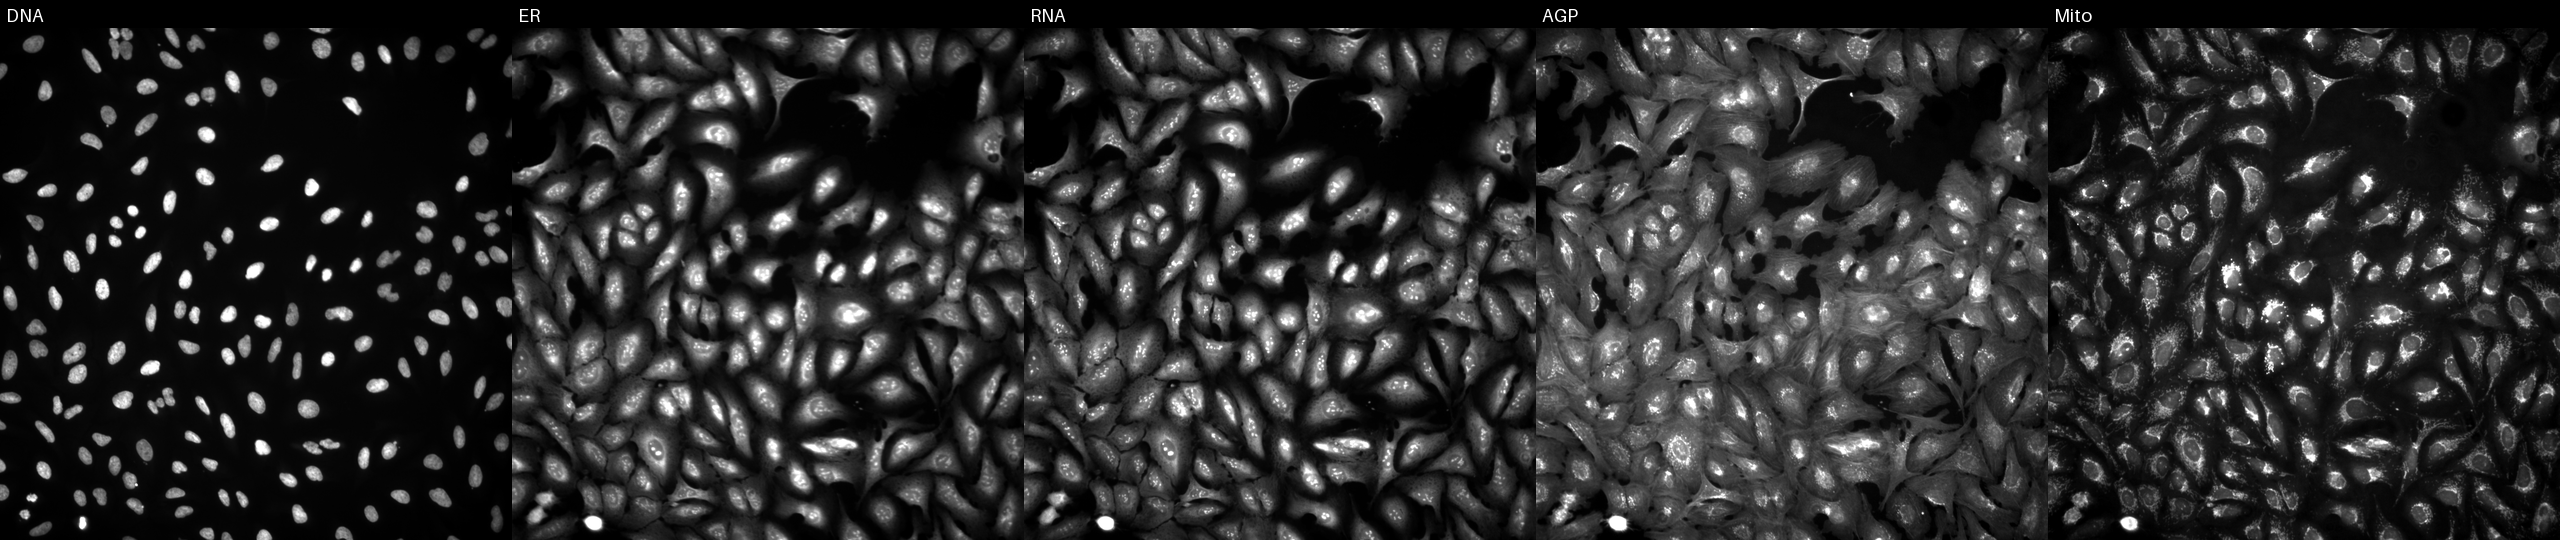
High-content fluorescence microscopy (Cell Painting). Cell line: U2OS. Perturbation: with BDNF overexpressed (ORF) (JUMP id JCP2022_905501). The five panels, left to right, show DNA (nuclei); ER (endoplasmic reticulum); RNA (nucleoli and cytoplasmic RNA); AGP (actin cytoskeleton, Golgi, and plasma membrane); Mito (mitochondria). Source 4, plate BR00124787, well F14.